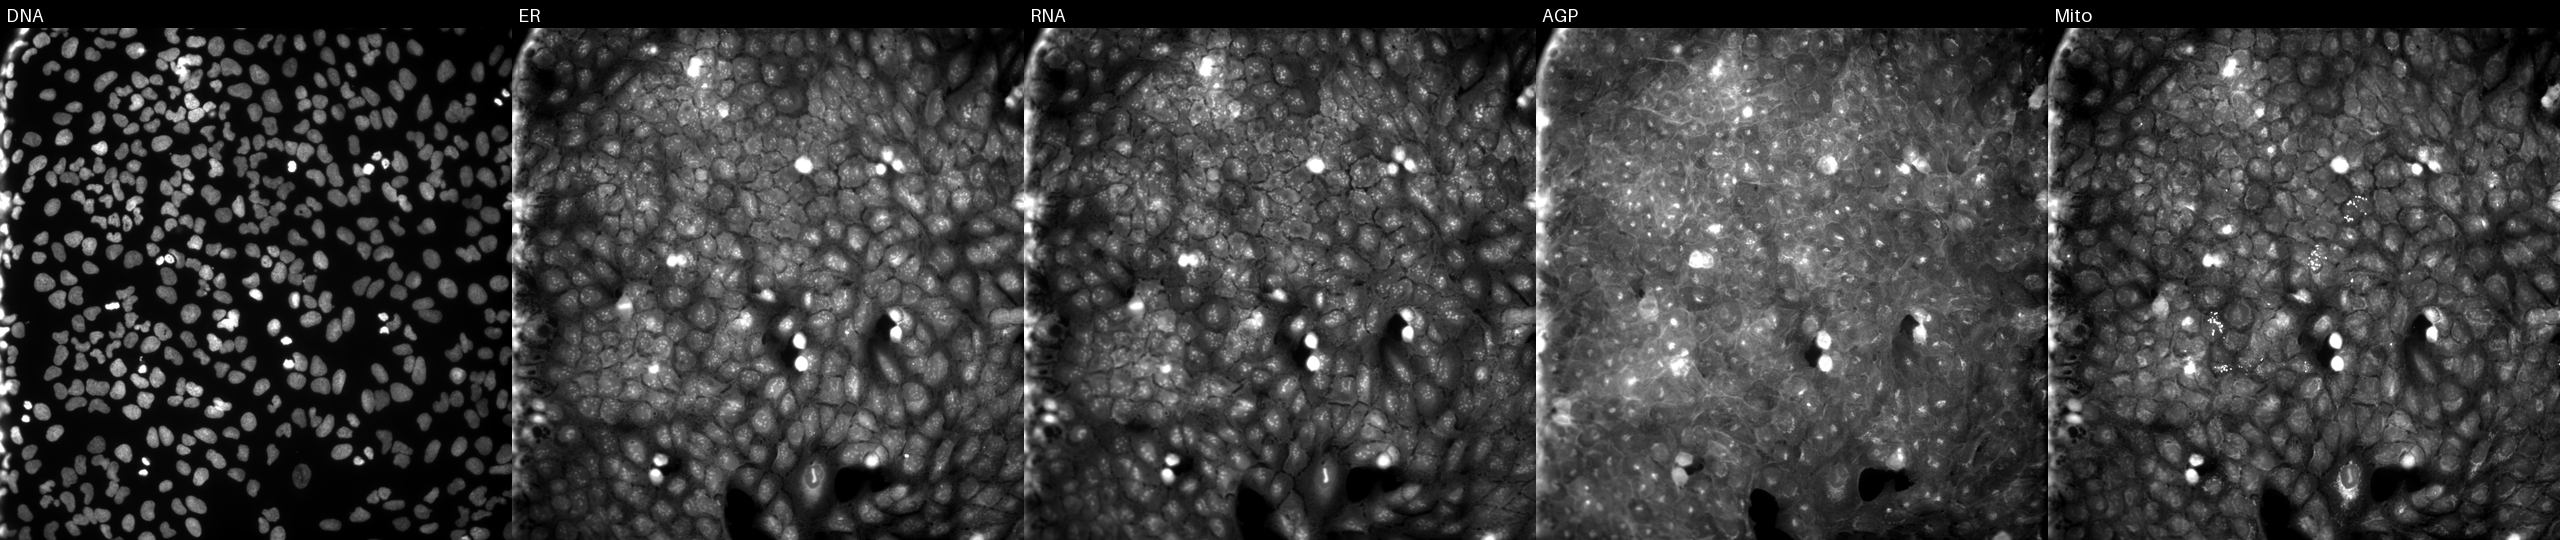
High-content fluorescence microscopy (Cell Painting). Cell line: U2OS. Perturbation: treated with a small-molecule compound (InChIKey QBRFTSRIMJCUCQ-UHFFFAOYSA-N) (JUMP id JCP2022_072401). Panels show, left to right, DNA, ER, RNA, AGP, and Mito.